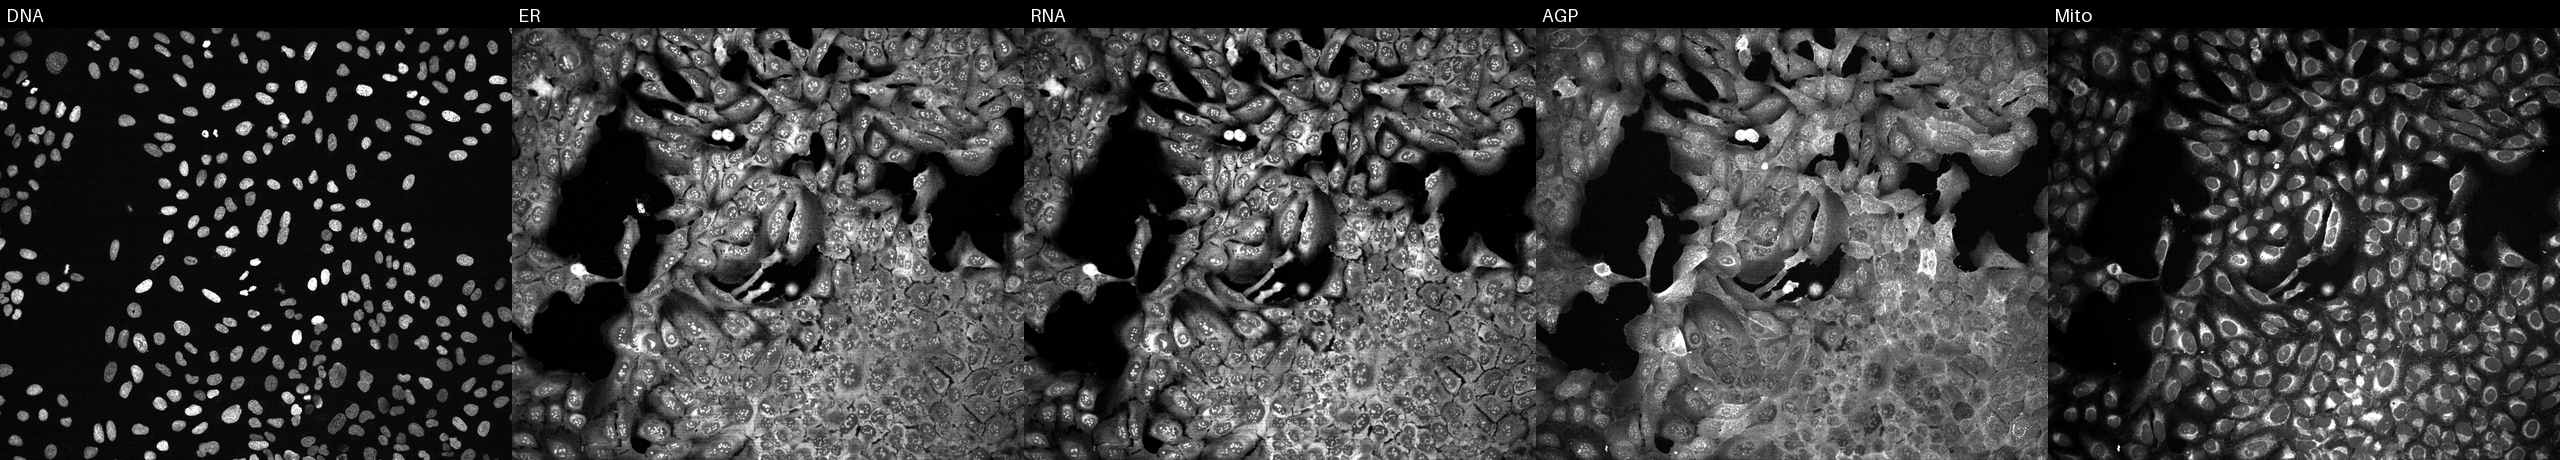
JUMP Cell Painting — CRISPR plate. U2OS cells with SLC15A4 knocked out by CRISPR. The five panels, left to right, show DNA, ER, RNA, AGP, and Mito.